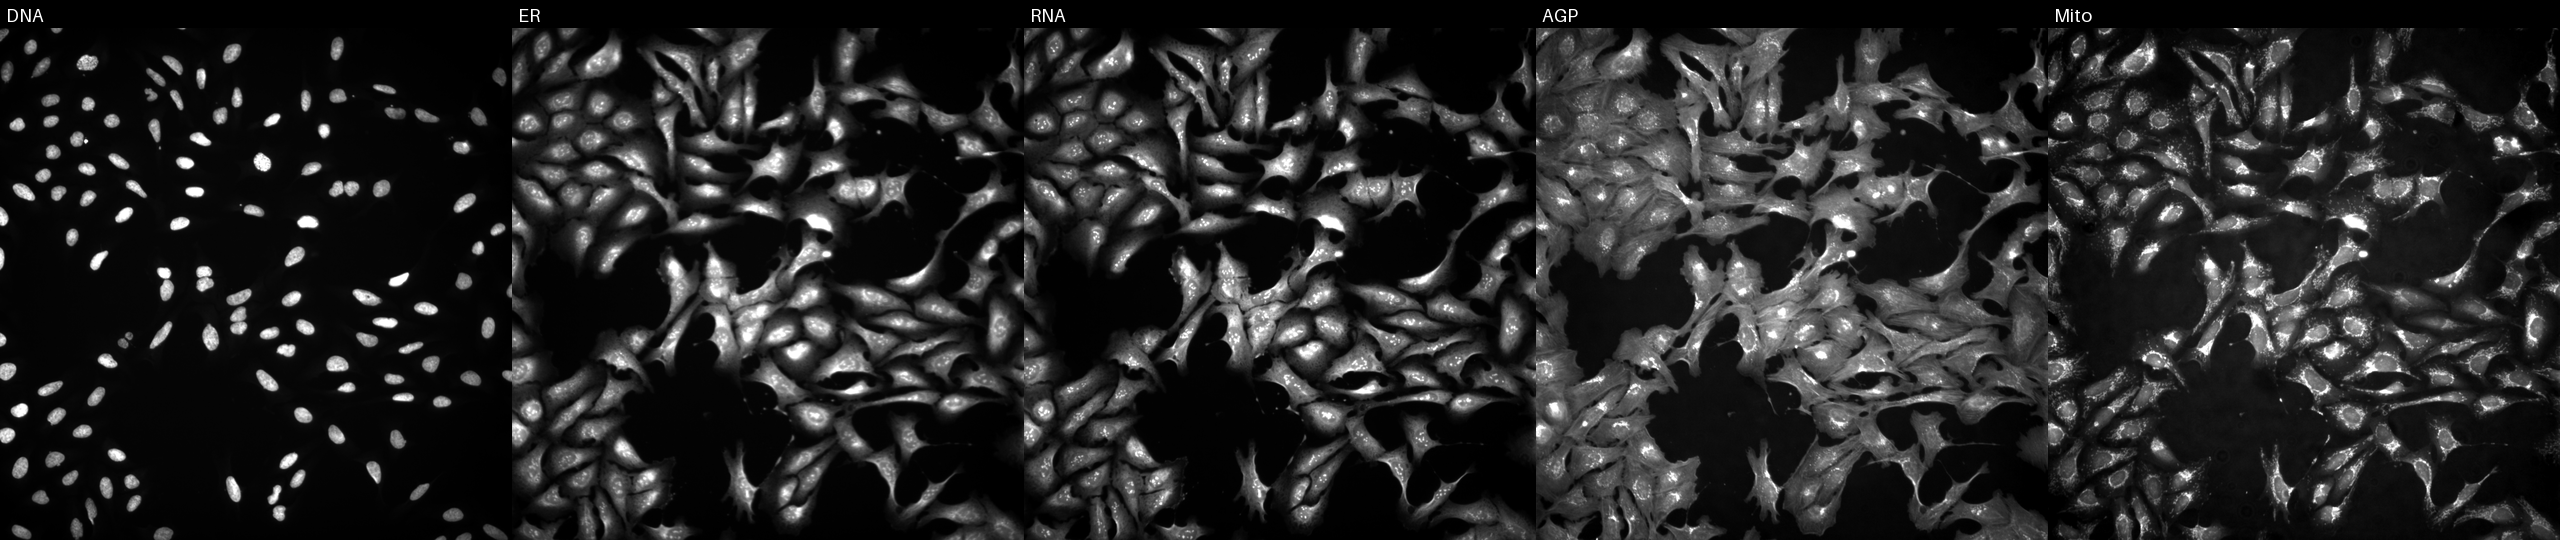
High-content fluorescence microscopy (Cell Painting). Cell line: U2OS. Perturbation: overexpressing MAST1 via ORF transduction. The five panels, left to right, show DNA, ER, RNA, AGP, and Mito.